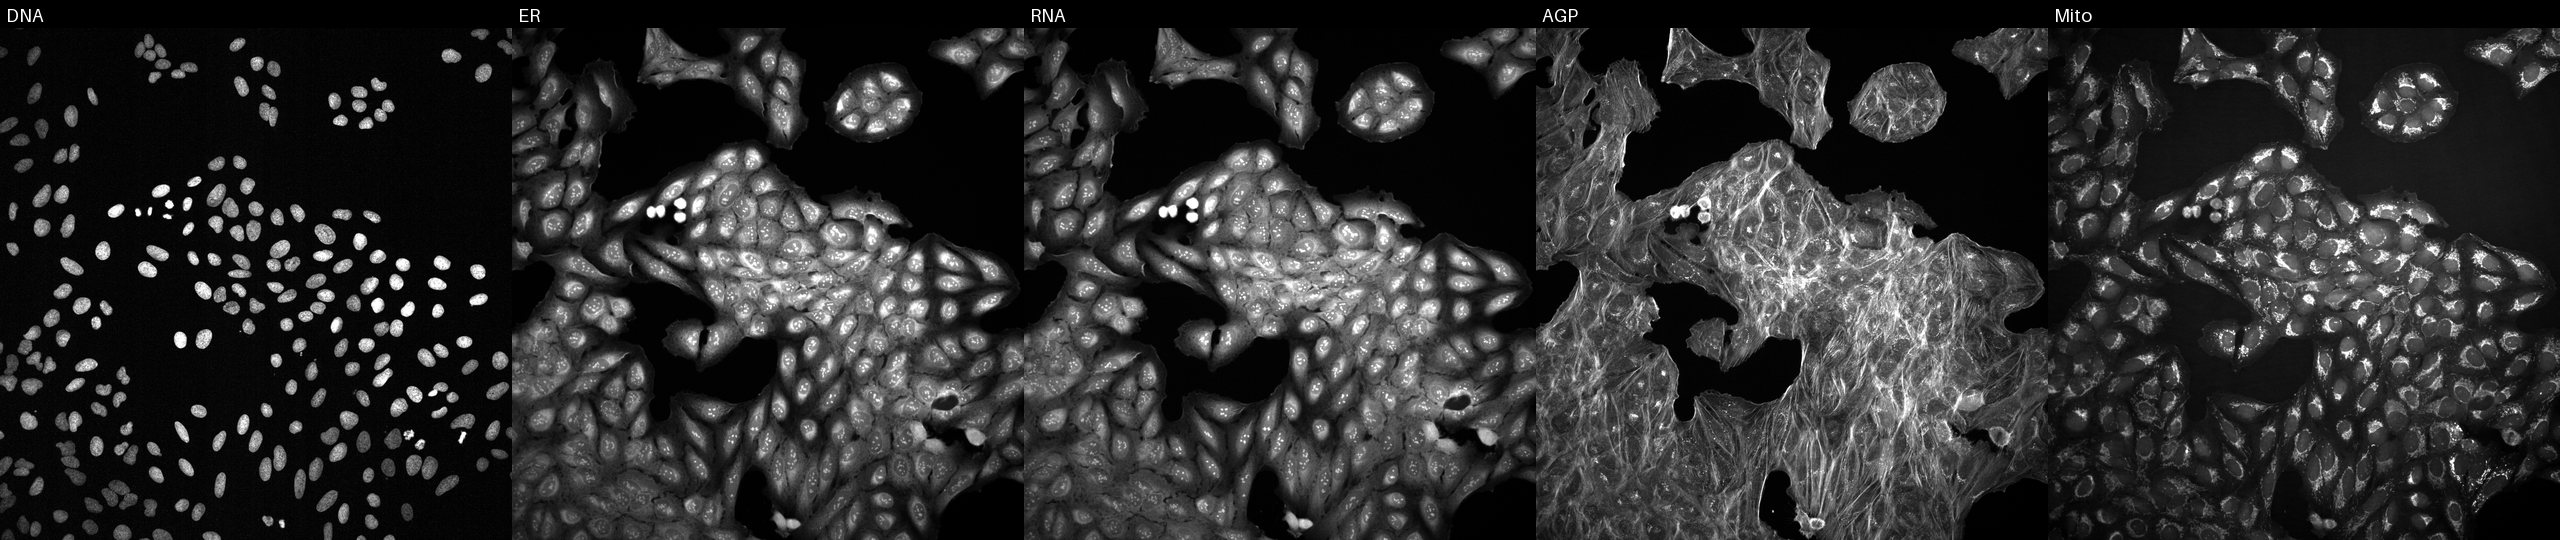
U2OS cells, Cell Painting assay, treated with DMSO vehicle only (negative control). Panels show, left to right, Hoechst 33342, concanavalin A, SYTO 14, phalloidin and WGA, MitoTracker. Each panel is percentile-stretched 16-bit fluorescence.